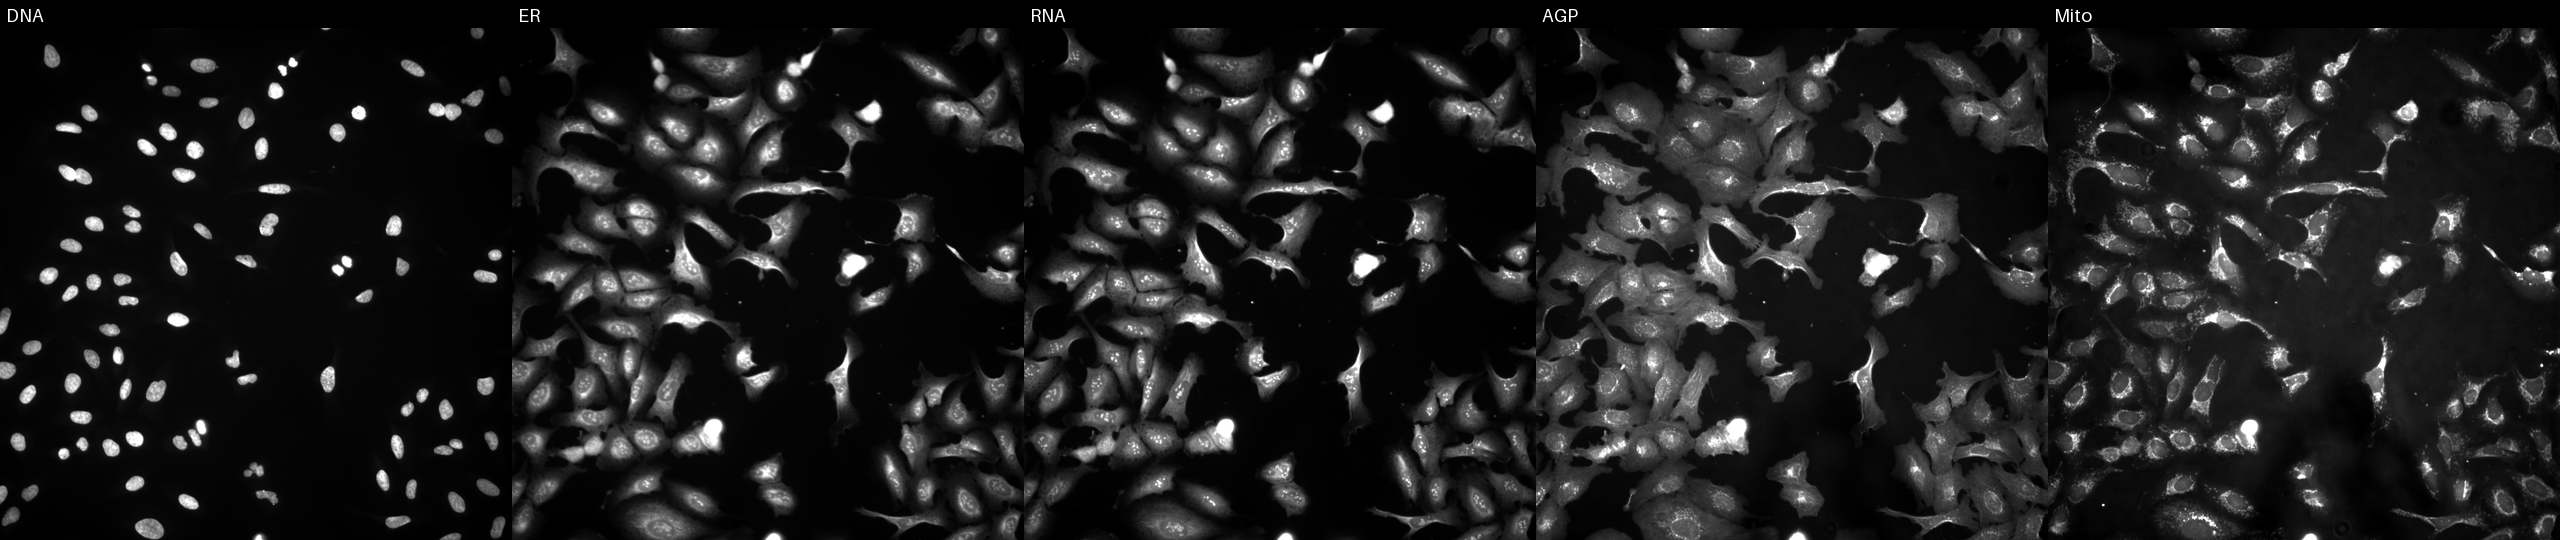
This image strip shows the five Cell Painting channels for a single field of U2OS cells transduced with an ORF construct for PCDHGC3. Channels (left→right): DNA (nuclei); ER (endoplasmic reticulum); RNA (nucleoli and cytoplasmic RNA); AGP (actin cytoskeleton, Golgi, and plasma membrane); Mito (mitochondria). Source 4, plate BR00121543, well K05.